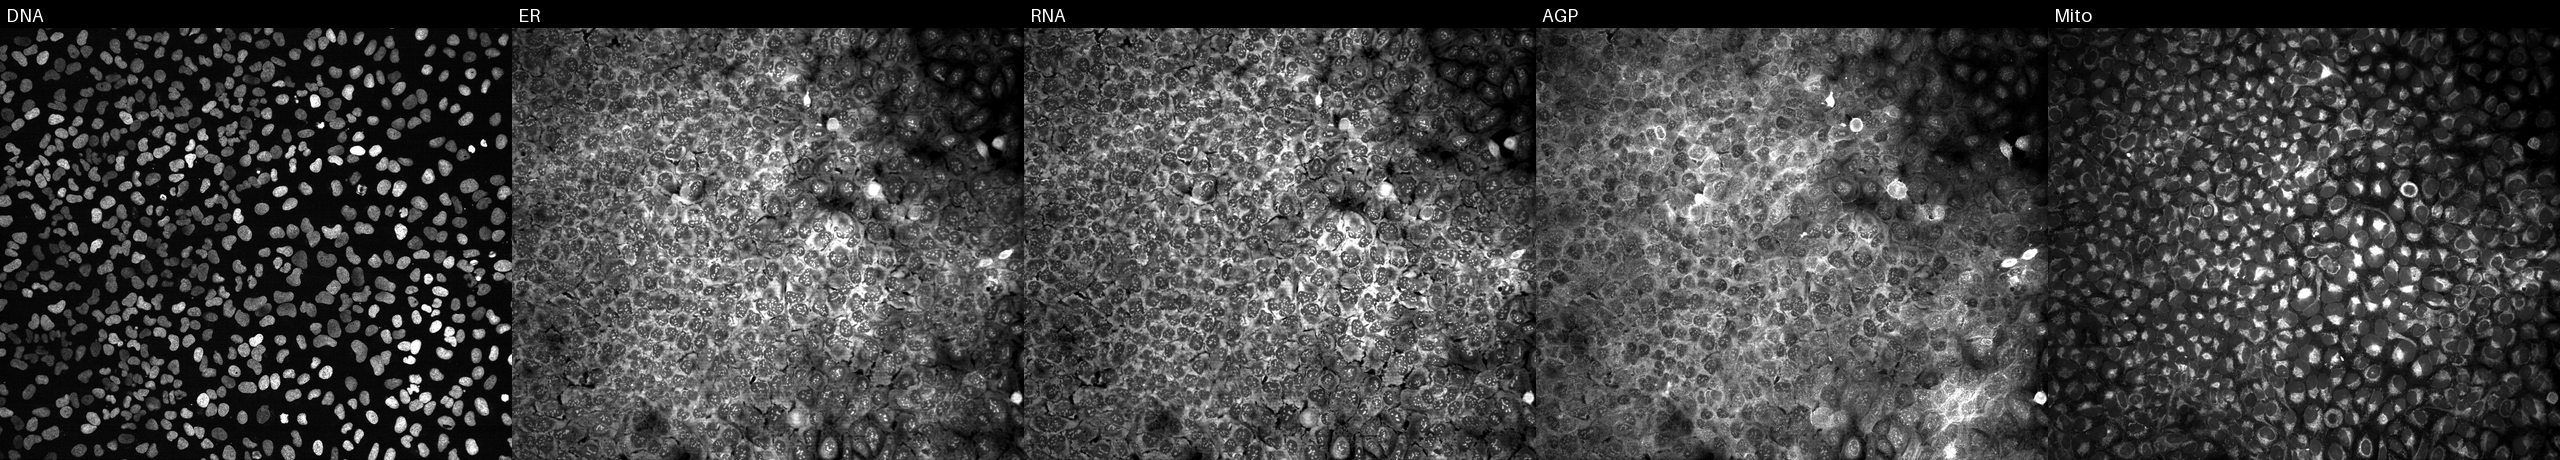
U2OS cells, Cell Painting assay, following CRISPR knockout of AADAC. The five panels, left to right, show DNA (nuclei); ER (endoplasmic reticulum); RNA (nucleoli and cytoplasmic RNA); AGP (actin cytoskeleton, Golgi, and plasma membrane); Mito (mitochondria). Each panel is percentile-stretched 16-bit fluorescence.